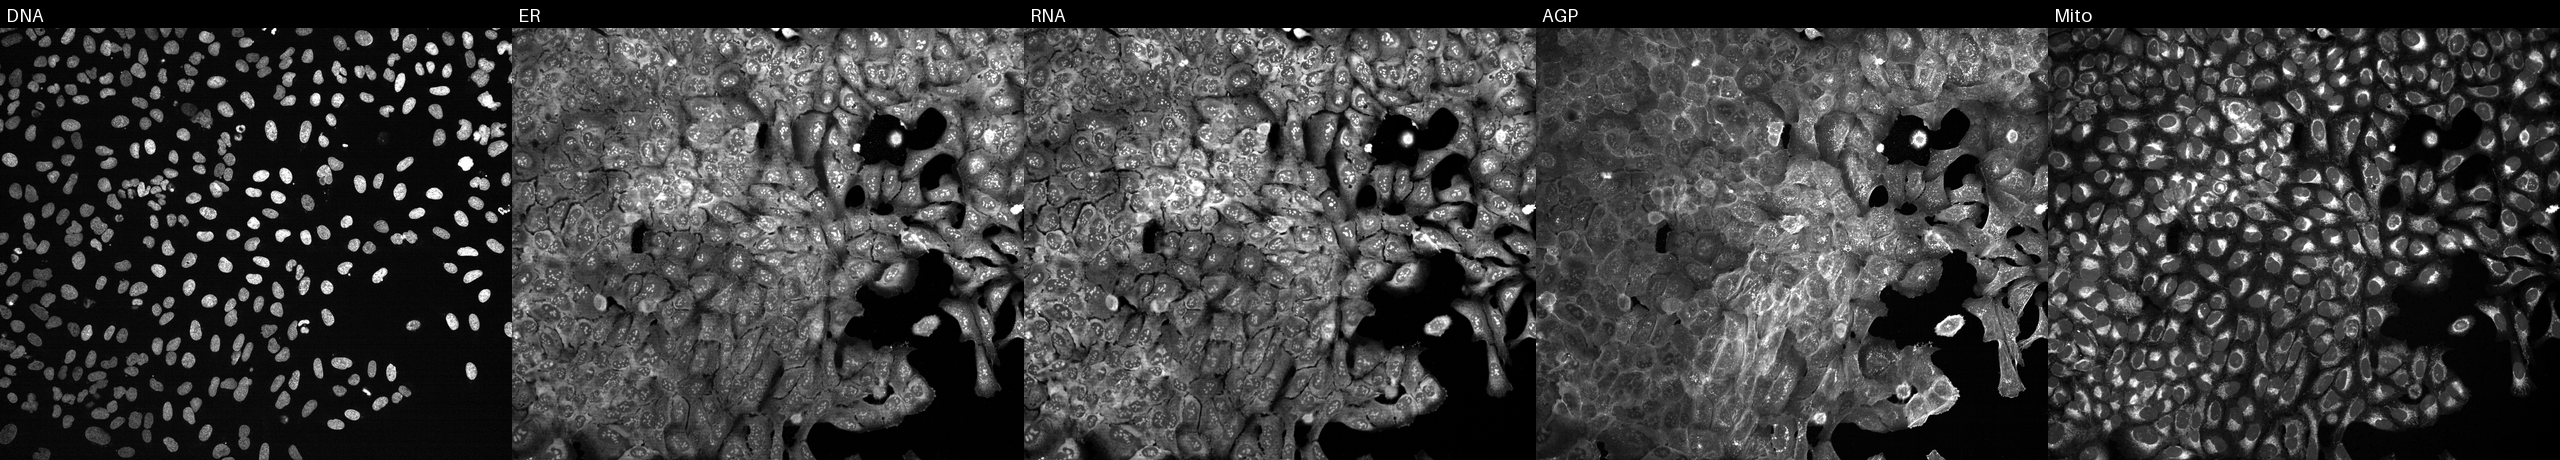
U2OS cells, Cell Painting assay, with METAP1 knocked out by CRISPR. Channels (left→right): Hoechst 33342, concanavalin A, SYTO 14, phalloidin and WGA, MitoTracker. Each panel is percentile-stretched 16-bit fluorescence. Source 13, plate CP-CC9-R6-19, well M13.